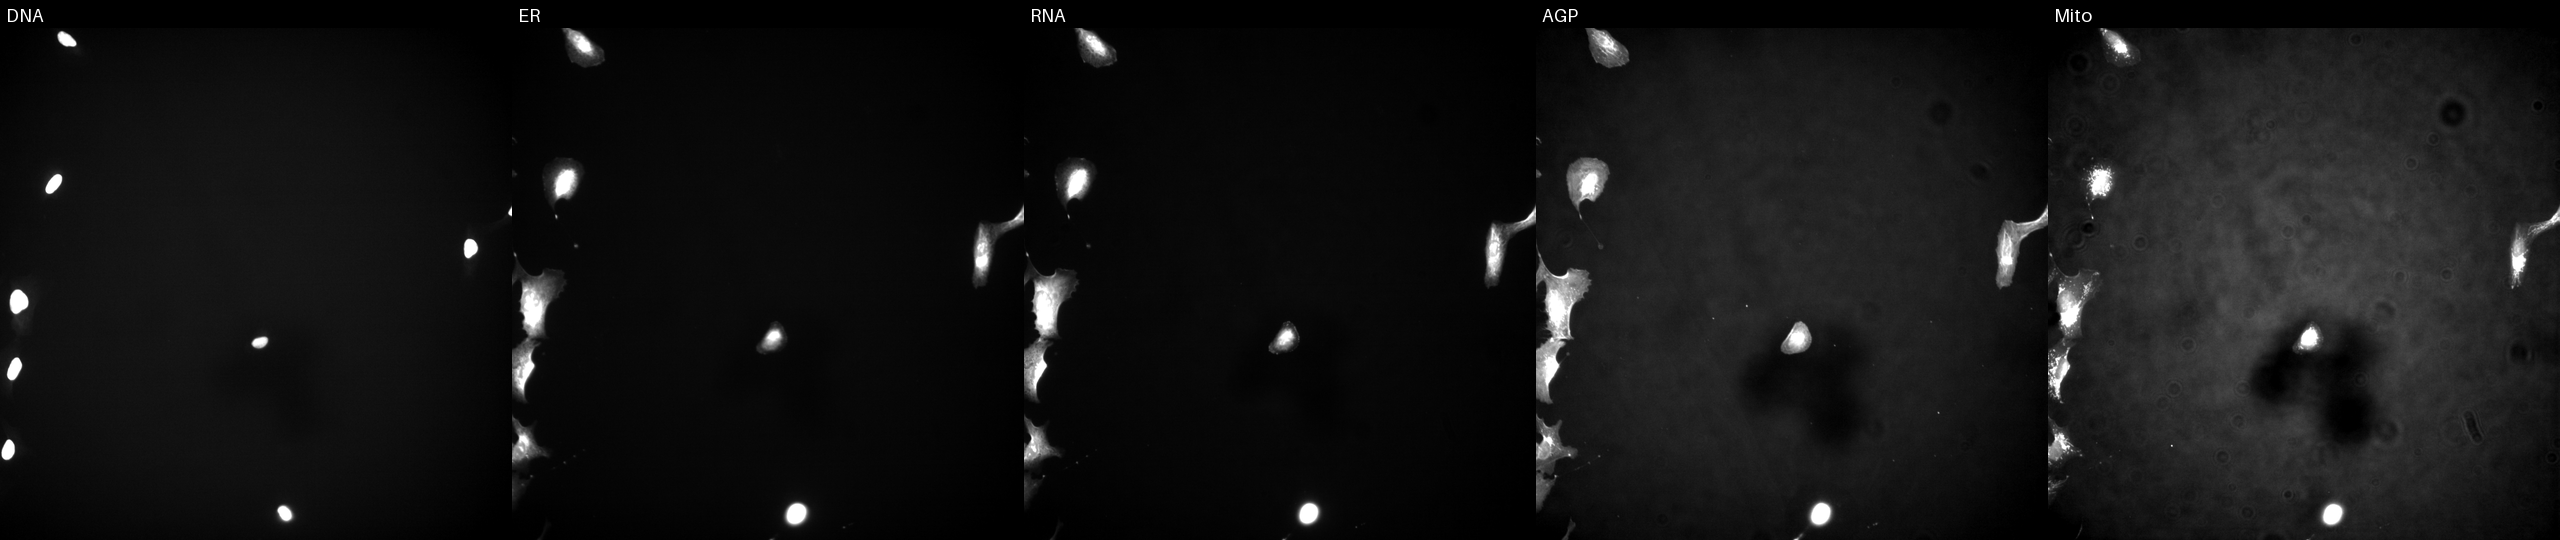
JUMP Cell Painting — ORF plate. U2OS cells transduced with an ORF construct for RTP2 (JUMP id JCP2022_909358). From left to right: DNA (nuclei); ER (endoplasmic reticulum); RNA (nucleoli and cytoplasmic RNA); AGP (actin cytoskeleton, Golgi, and plasma membrane); Mito (mitochondria). Source 4, plate BR00124790, well P12.